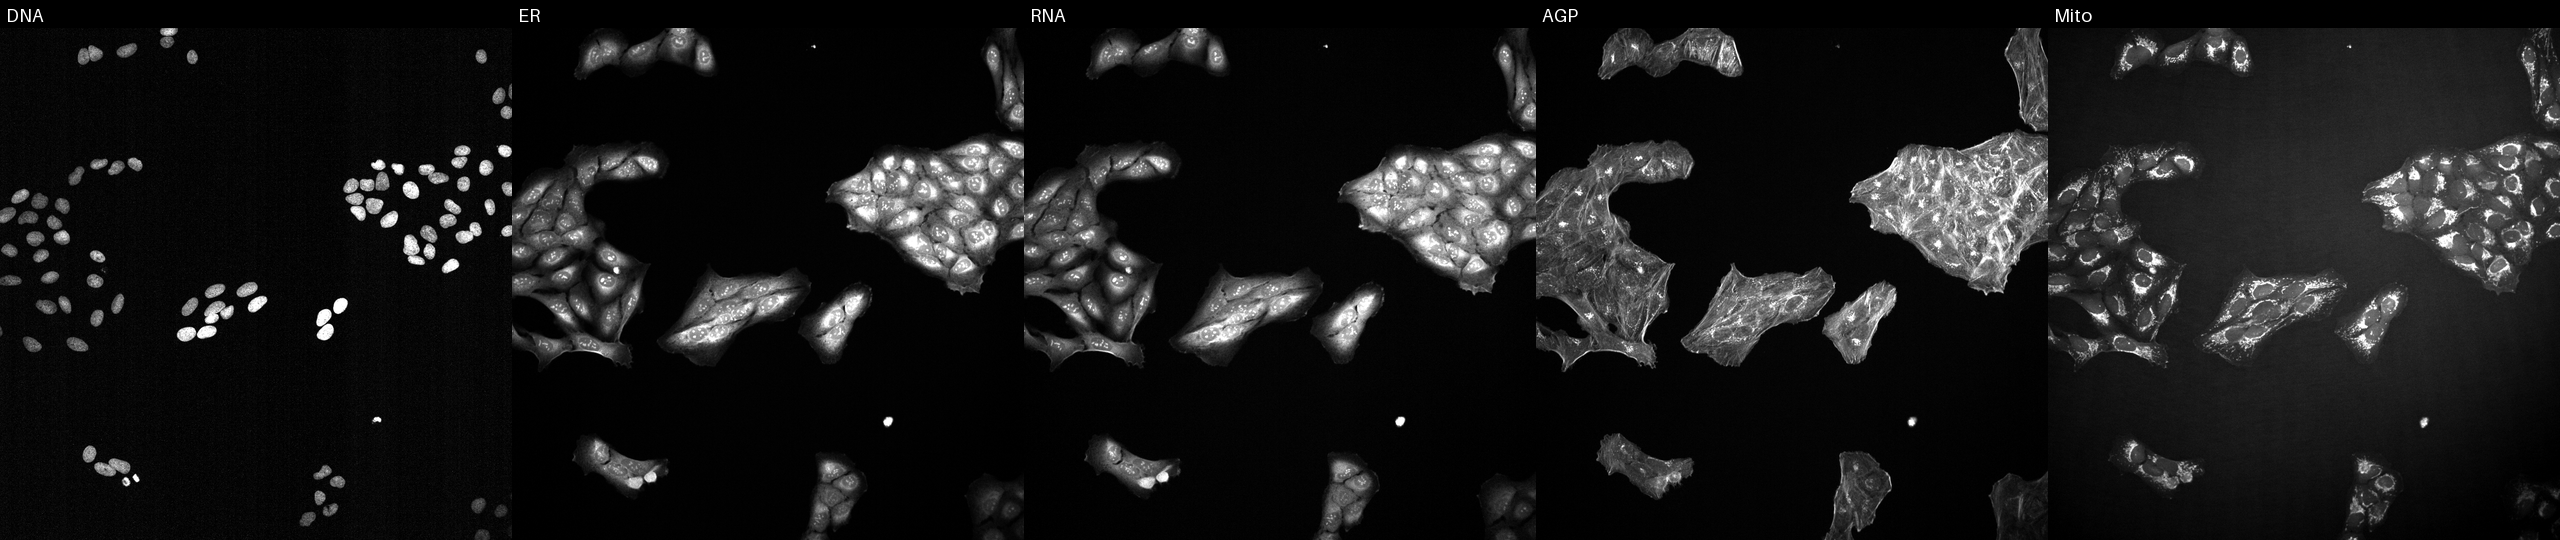
High-content fluorescence microscopy (Cell Painting). Cell line: U2OS. Perturbation: perturbed with a small-molecule compound (InChIKey KBPLFHHGFOOTCA-UHFFFAOYSA-N) (JUMP id JCP2022_043547). Panels show, left to right, DNA (nuclei); ER (endoplasmic reticulum); RNA (nucleoli and cytoplasmic RNA); AGP (actin cytoskeleton, Golgi, and plasma membrane); Mito (mitochondria).